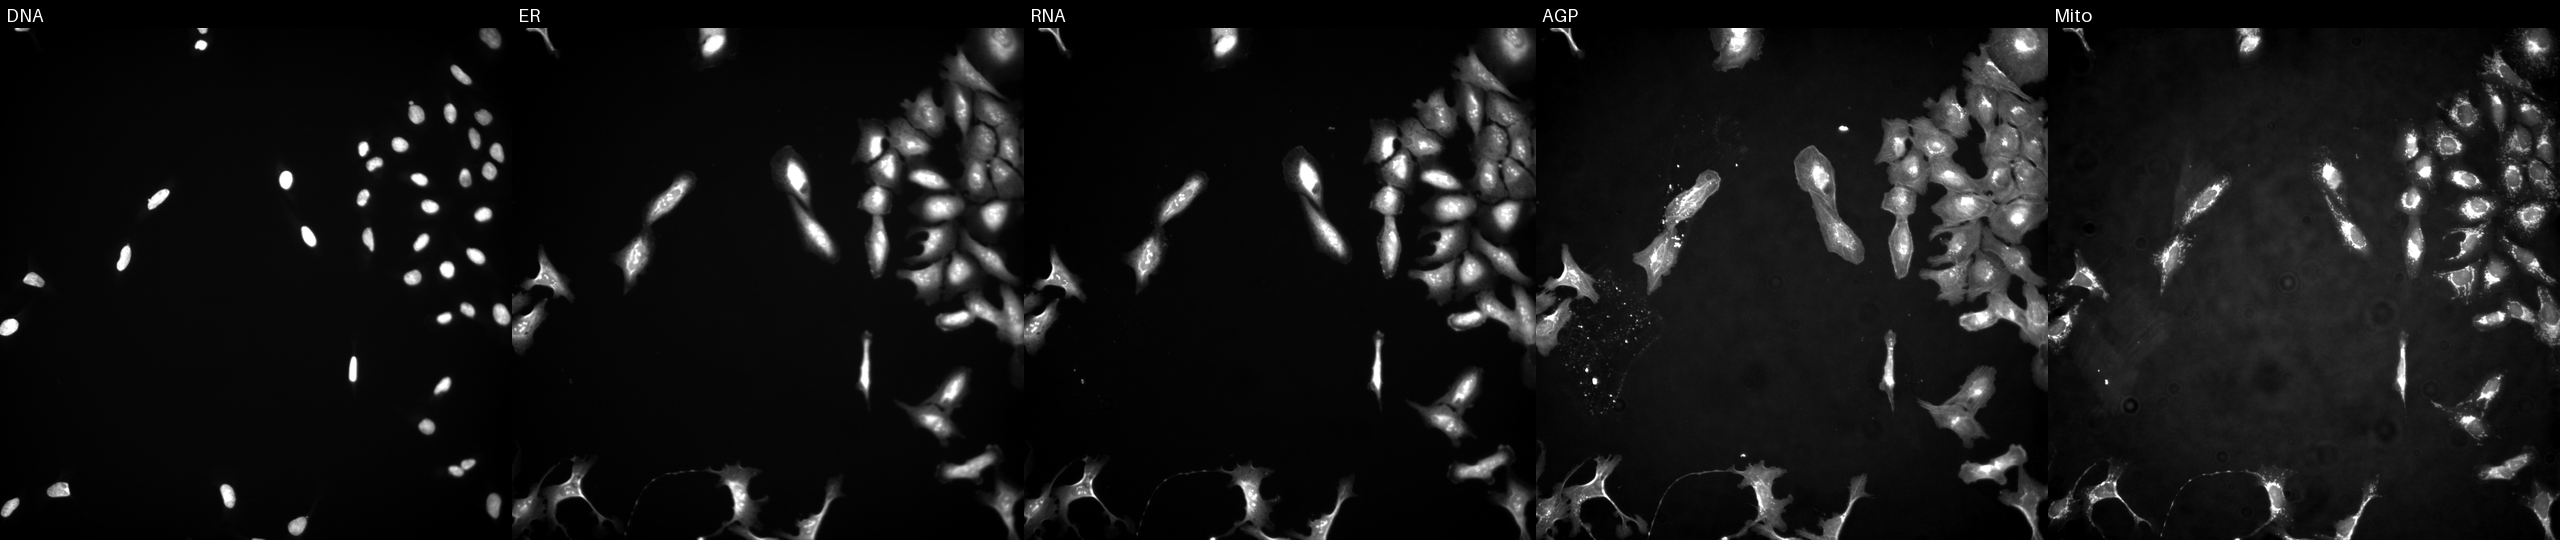
Panels show, left to right, Hoechst 33342, concanavalin A, SYTO 14, phalloidin and WGA, MitoTracker. U2OS osteosarcoma cells untreated (empty-well control). Cell Painting assay, JUMP-CP dataset.